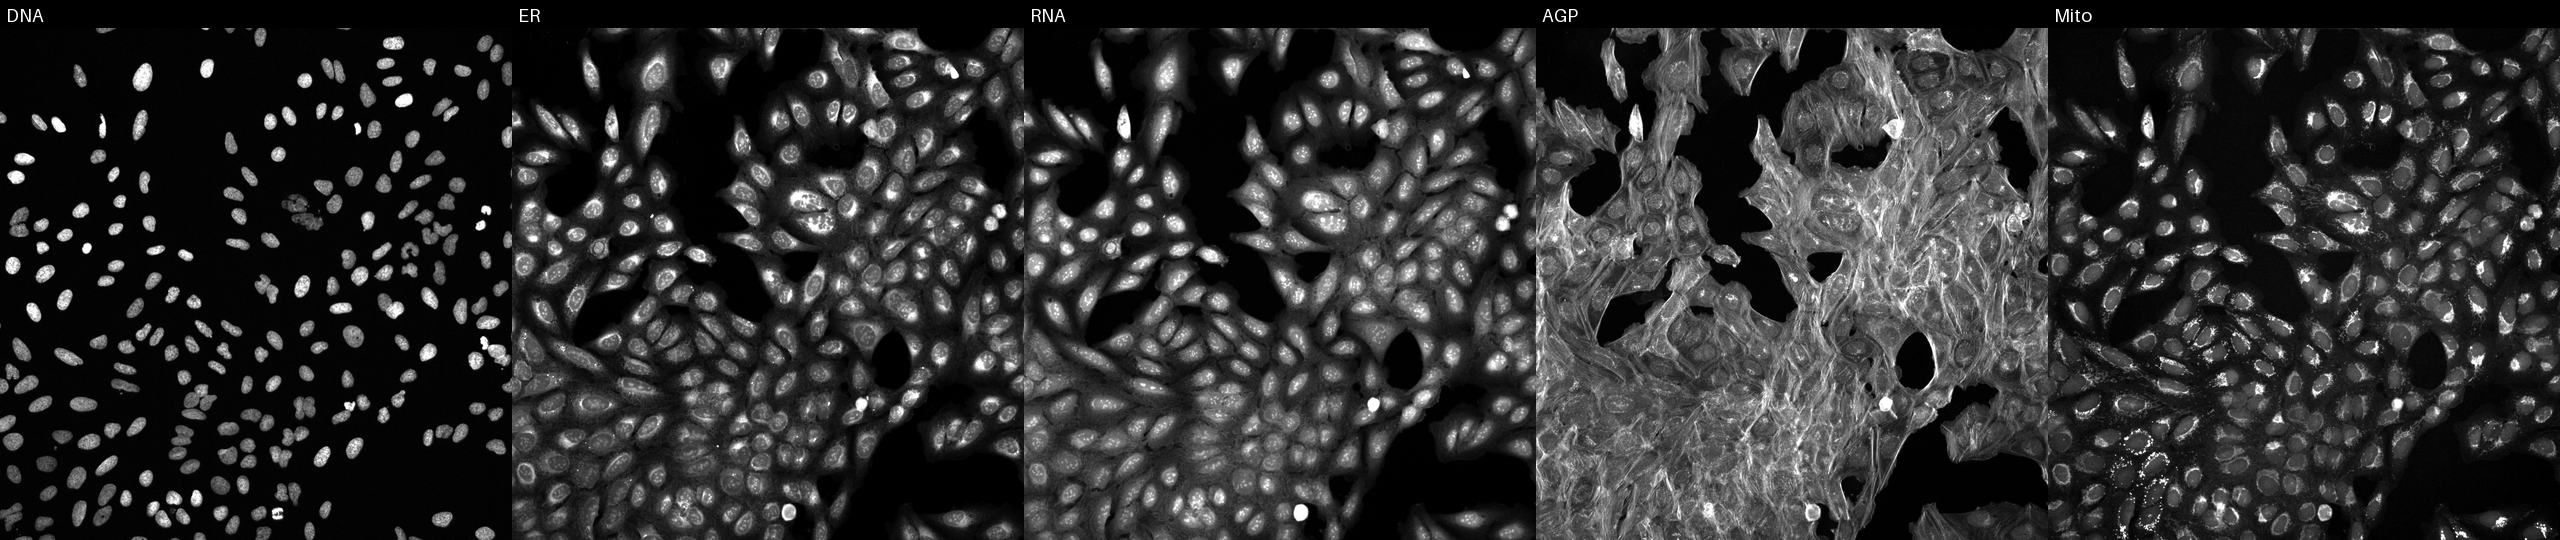
Five-channel Cell Painting image of U2OS cells treated with a small-molecule compound [SMILES: CCCc1[nH]nc(-c2ccc(OC)c(OC)c2)c1NC(=O)C(C)(C)C] (JUMP id JCP2022_010503). The five panels, left to right, show DNA (nuclei); ER (endoplasmic reticulum); RNA (nucleoli and cytoplasmic RNA); AGP (actin cytoskeleton, Golgi, and plasma membrane); Mito (mitochondria).